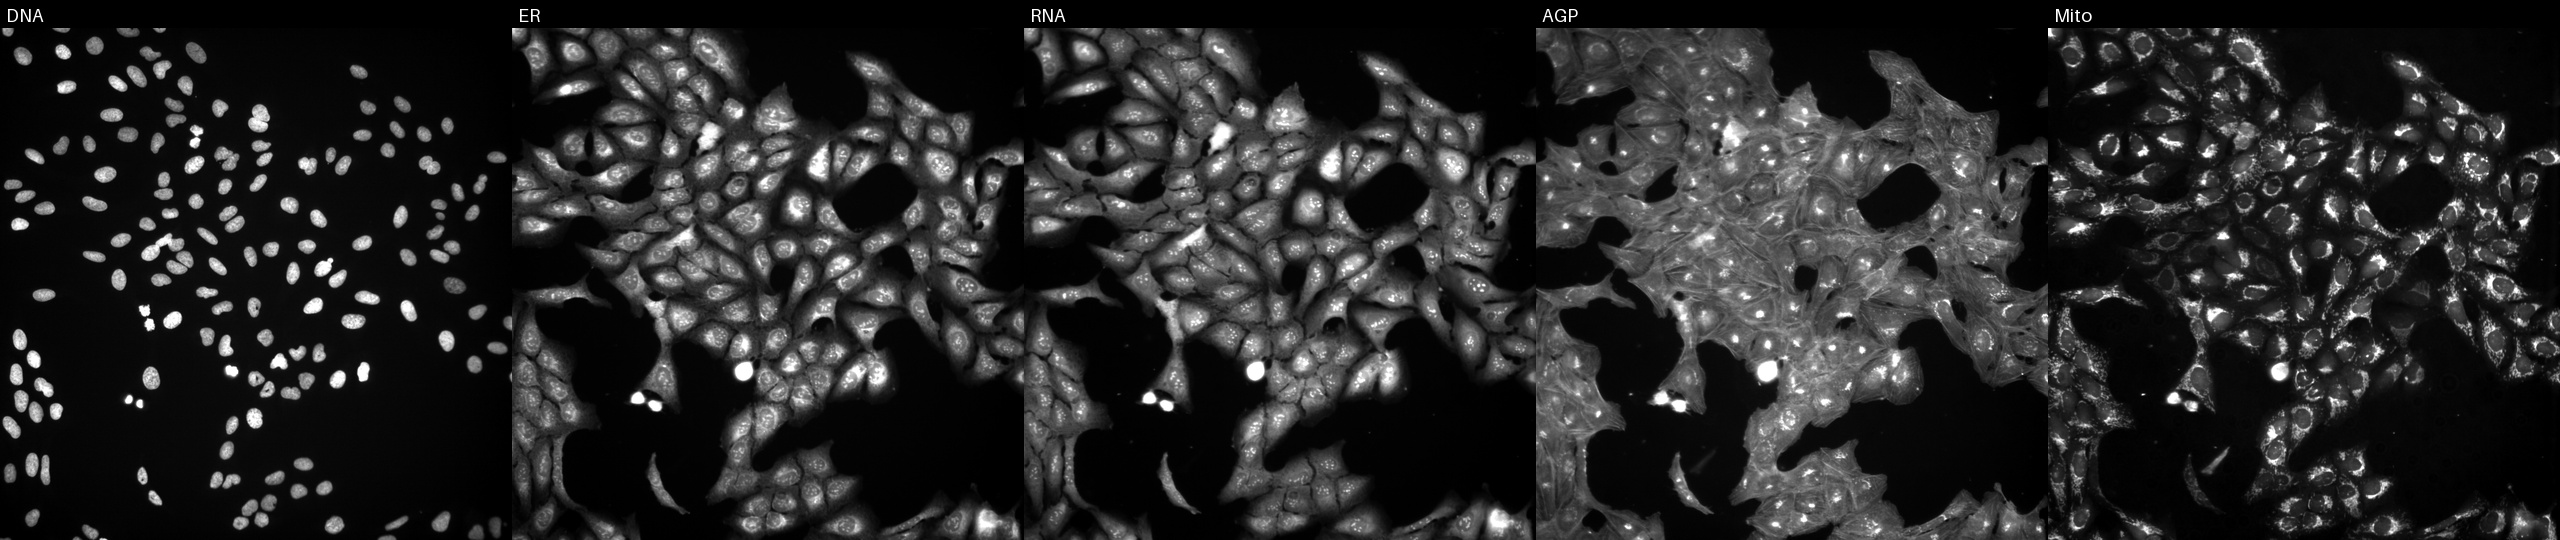
This image strip shows the five Cell Painting channels for a single field of U2OS cells exposed to a small-molecule compound (JUMP id JCP2022_003511). Channels (left→right): DNA (nuclei); ER (endoplasmic reticulum); RNA (nucleoli and cytoplasmic RNA); AGP (actin cytoskeleton, Golgi, and plasma membrane); Mito (mitochondria).